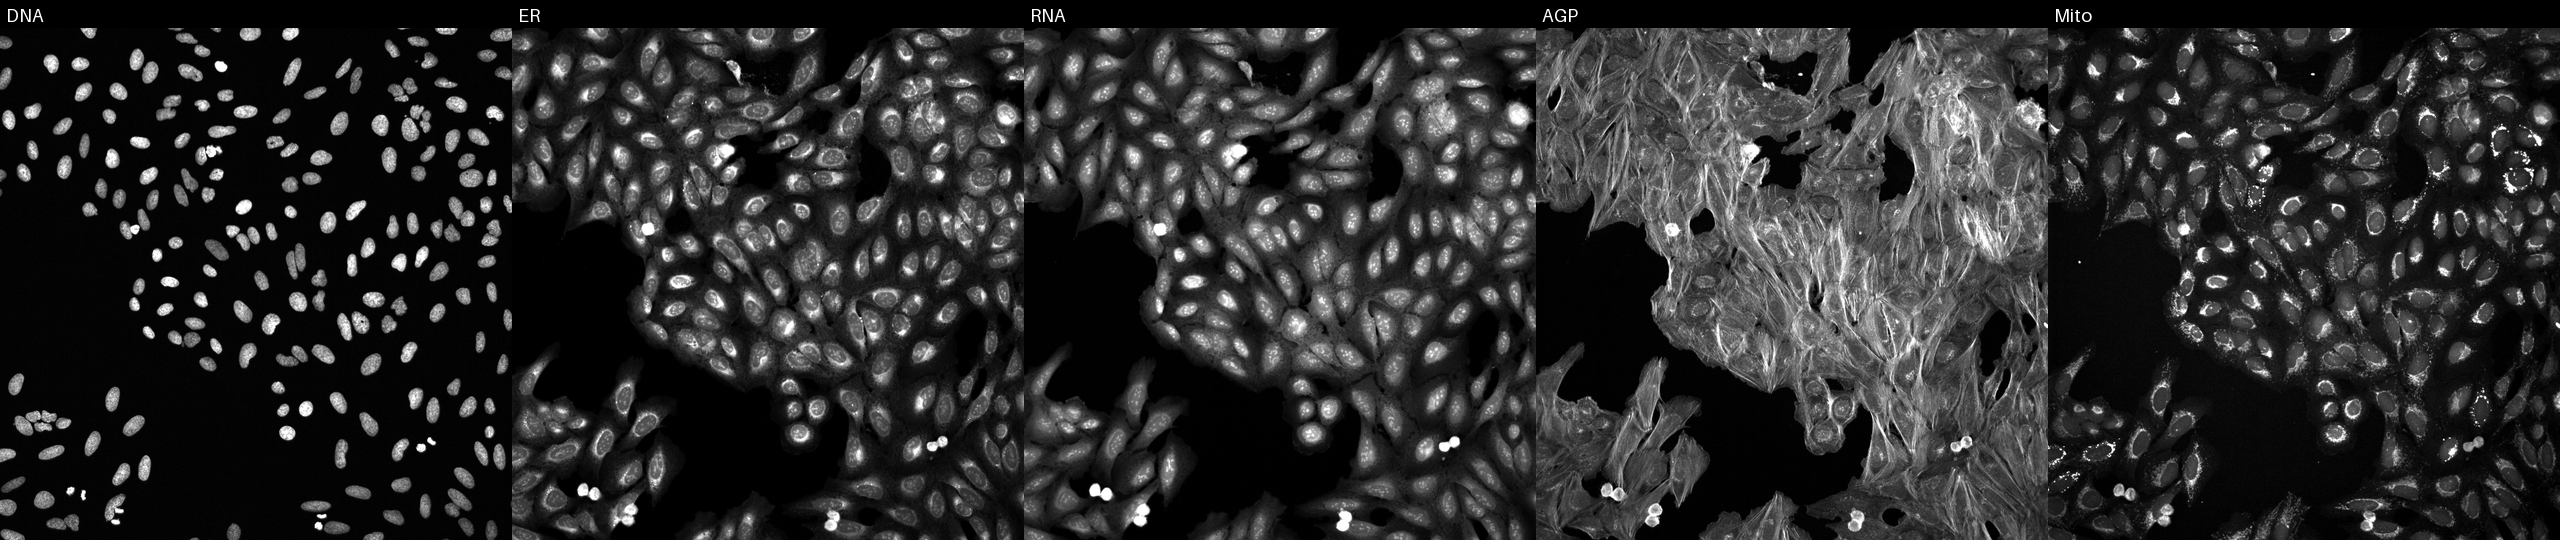
JUMP Cell Painting — COMPOUND plate. U2OS cells exposed to a small-molecule compound (InChIKey DYWFZZRMAGVRGN-UHFFFAOYSA-N) [SMILES: CC(=O)N1CC(C(=O)NCc2cccnc2)CC(c2ccc(F)c(C)c2)C1] (JUMP id JCP2022_019067). Panels show, left to right, DNA, ER, RNA, AGP, and Mito. Source 6, plate 110000293083, well I04.